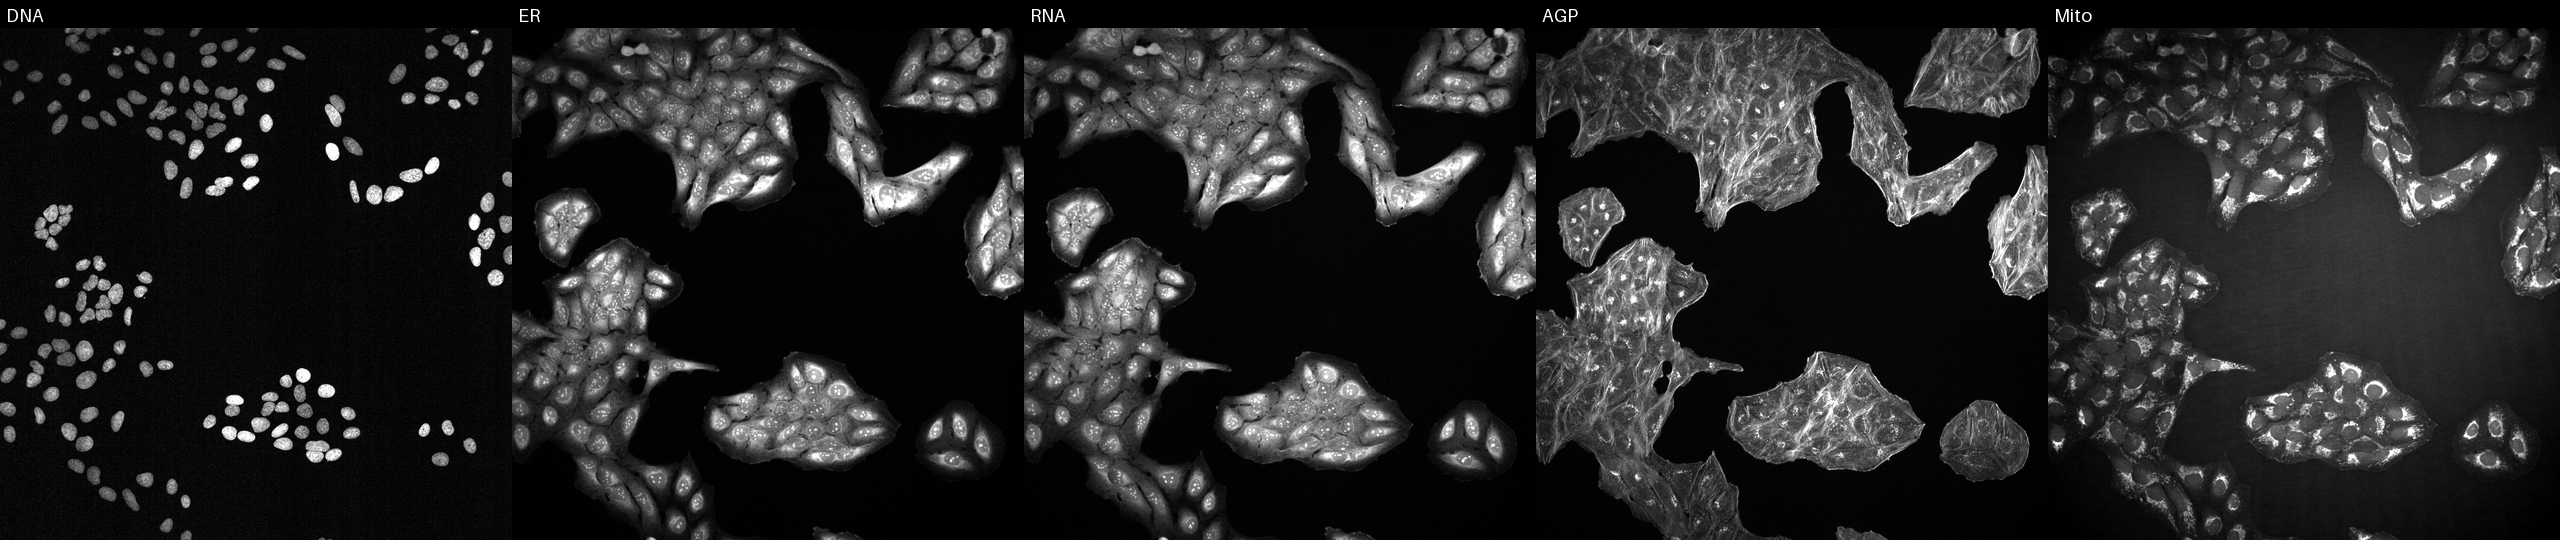
Five-channel Cell Painting image of U2OS cells treated with a small-molecule compound (InChIKey HCRKCZRJWPKOAR-UHFFFAOYSA-N) [SMILES: CCNC1CN(CCCOC)S(=O)(=O)c2sc(S(N)(=O)=O)cc21]. From left to right: DNA, ER, RNA, AGP, and Mito.